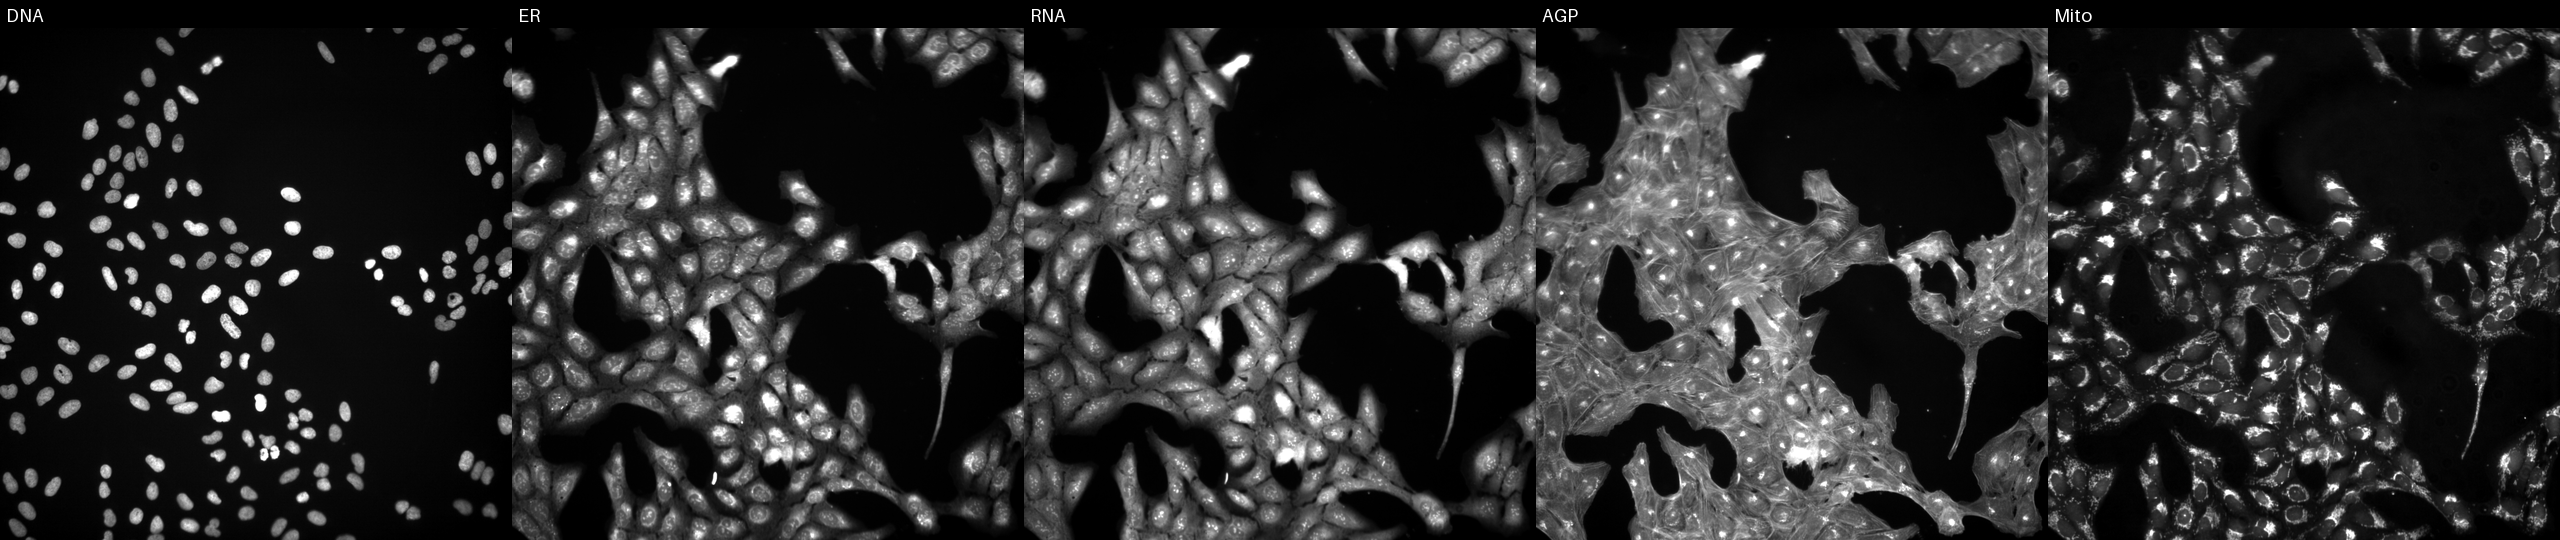
Five-channel Cell Painting image of U2OS cells treated with a small-molecule compound (JUMP id JCP2022_060311). From left to right: Hoechst 33342, concanavalin A, SYTO 14, phalloidin and WGA, MitoTracker. Source 3, plate JCPQC053, well P10.